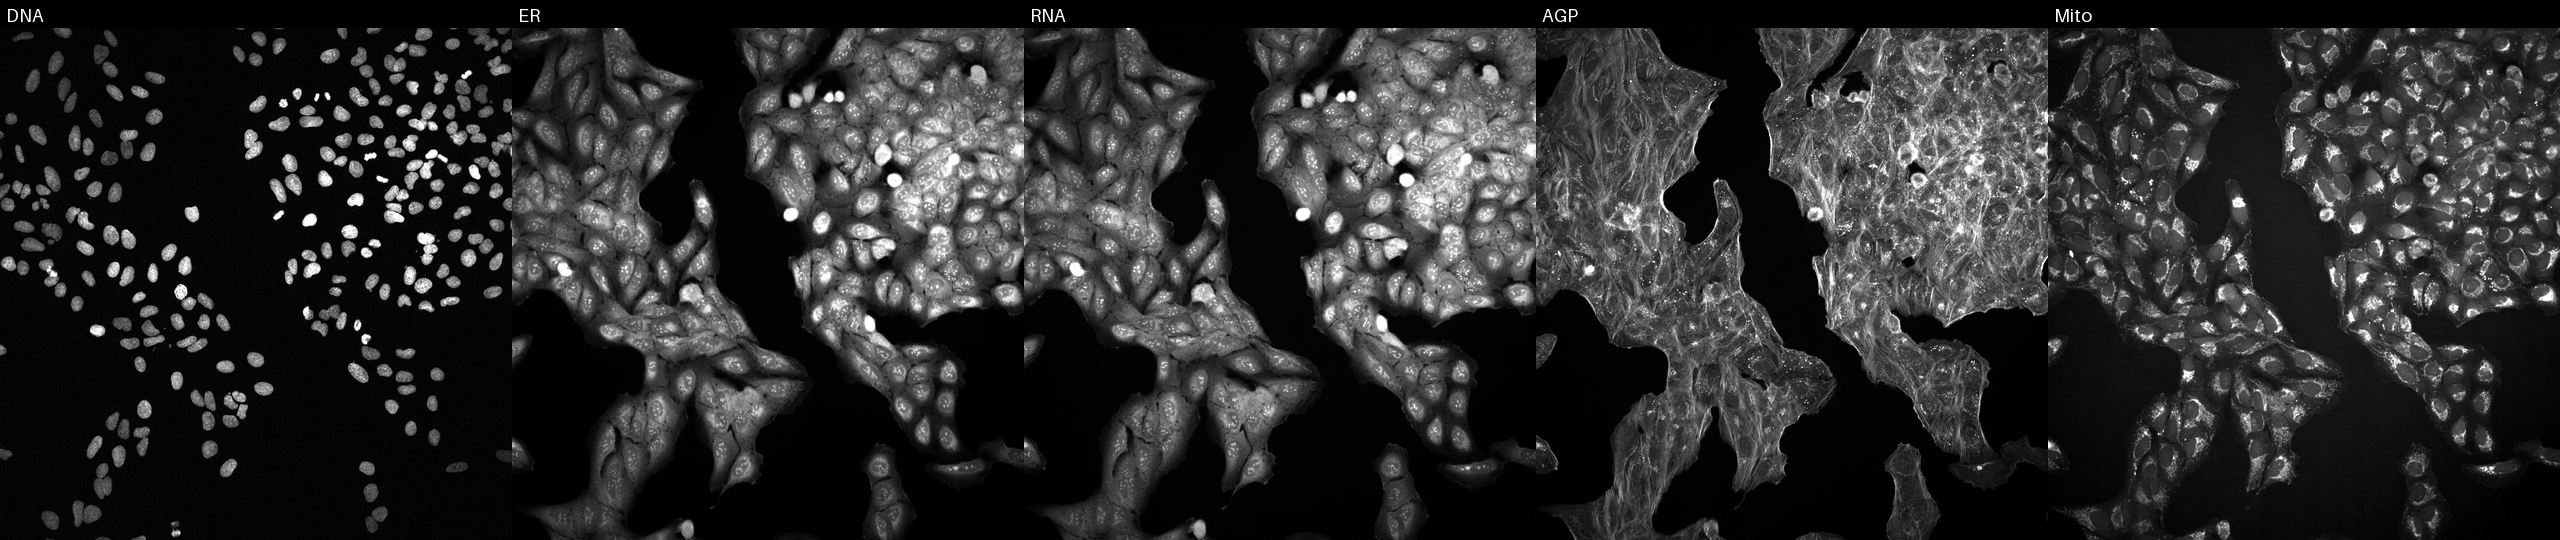
Five-channel Cell Painting image of U2OS cells exposed to a small-molecule compound. Panels show, left to right, Hoechst 33342, concanavalin A, SYTO 14, phalloidin and WGA, MitoTracker. Source 2, plate 1053600674, well I14.